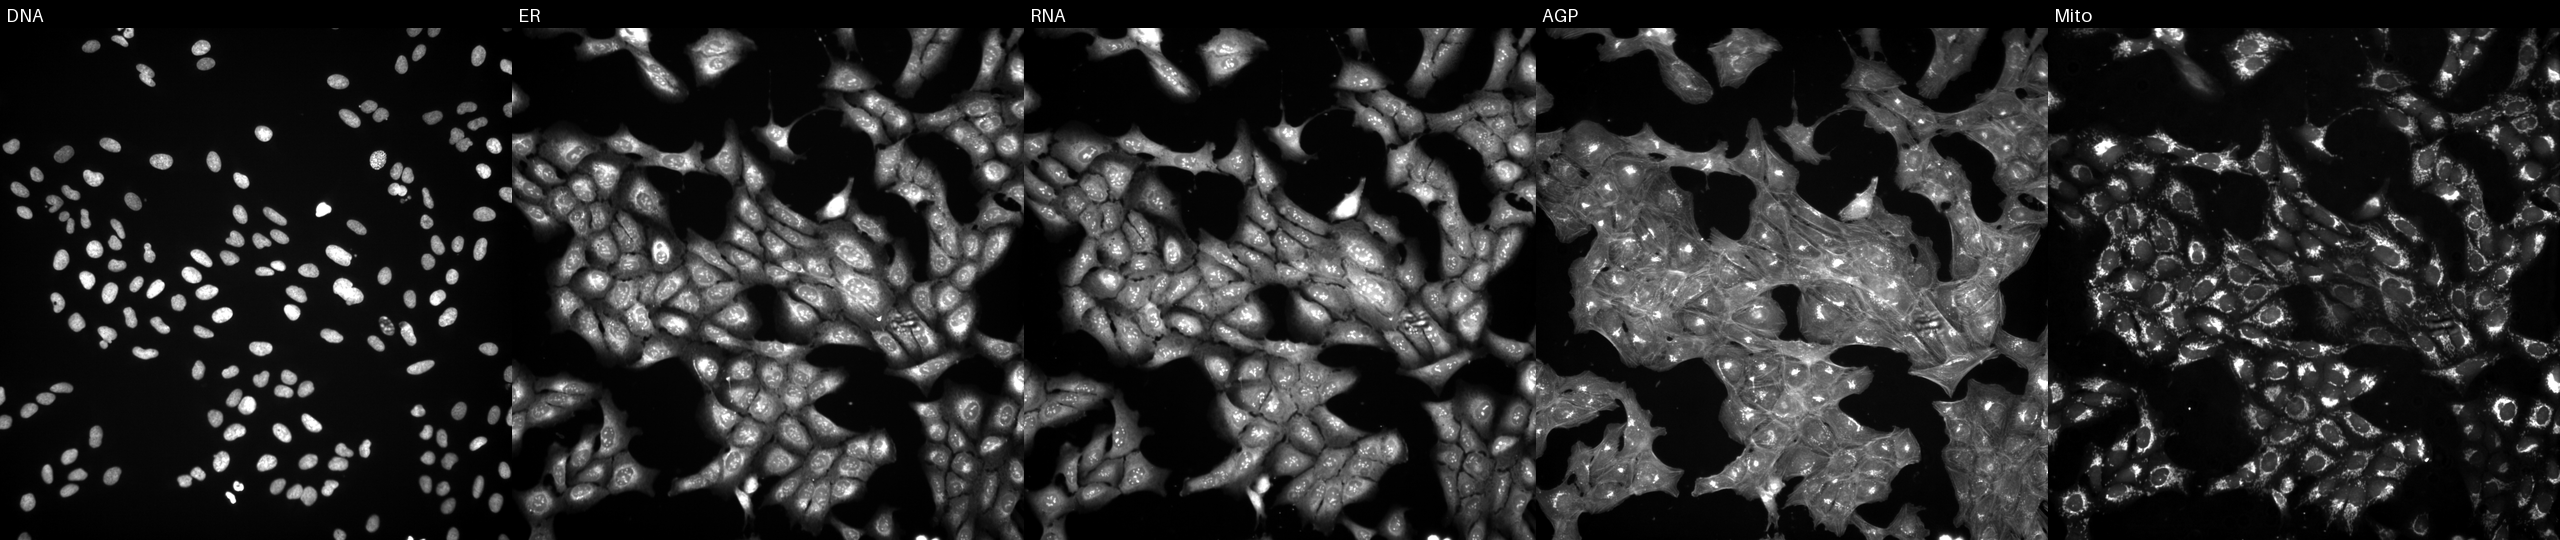
Channels (left→right): Hoechst 33342, concanavalin A, SYTO 14, phalloidin and WGA, MitoTracker. U2OS osteosarcoma cells treated with a small-molecule compound (InChIKey ZVYICXMIPNSFIA-UHFFFAOYSA-N) (JUMP id JCP2022_116015). Cell Painting assay, JUMP-CP dataset.